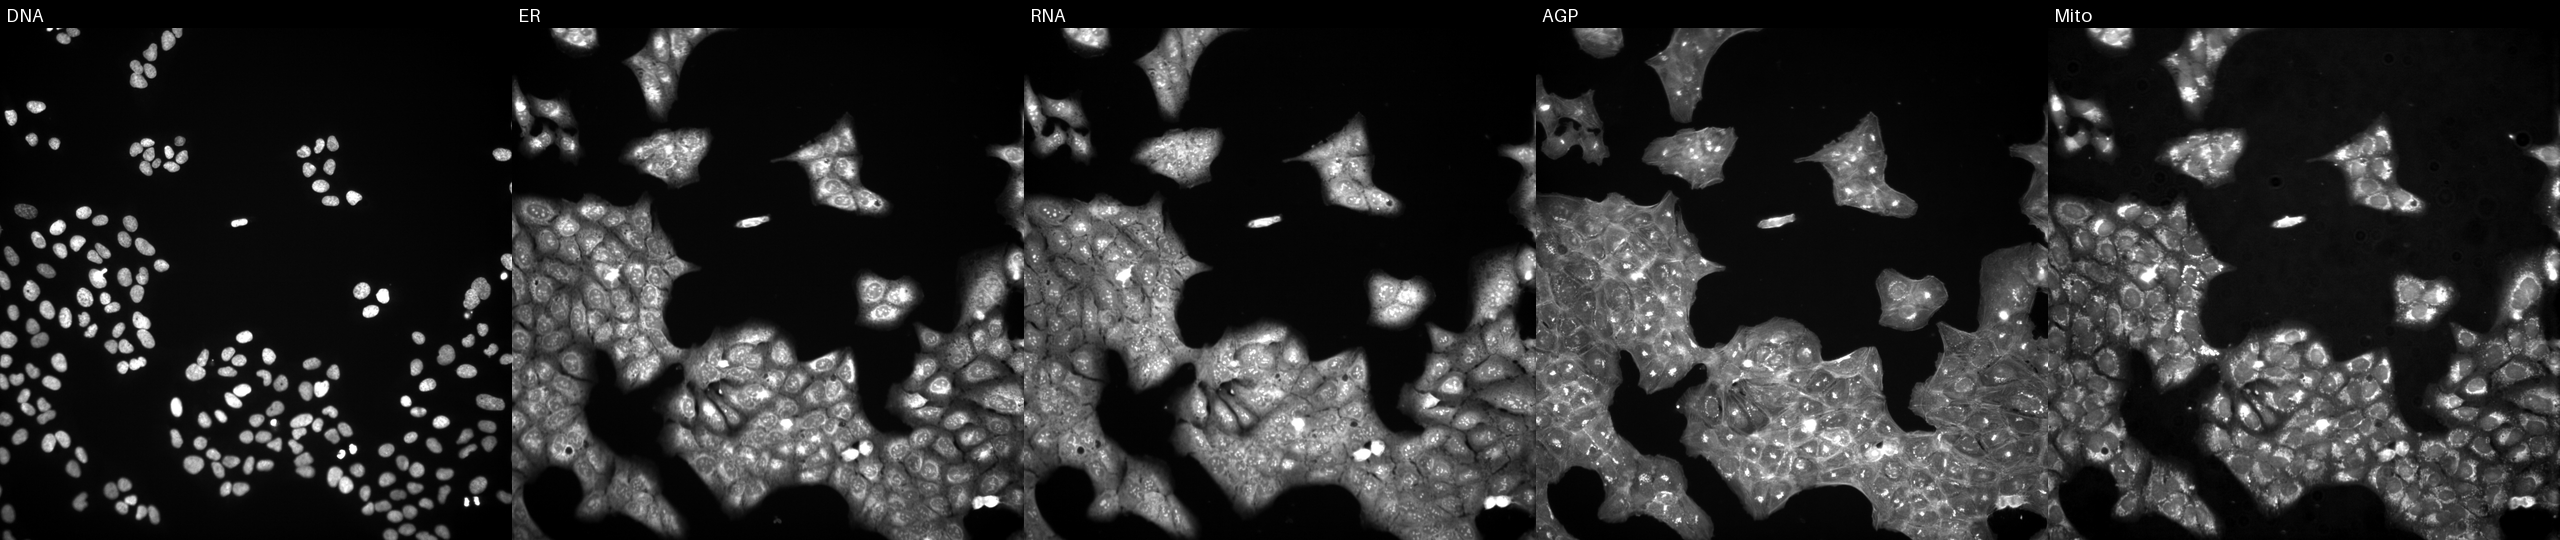
JUMP Cell Painting — TARGET2 plate. U2OS cells treated with a small-molecule compound (JUMP id JCP2022_050516). Panels show, left to right, DNA (nuclei); ER (endoplasmic reticulum); RNA (nucleoli and cytoplasmic RNA); AGP (actin cytoskeleton, Golgi, and plasma membrane); Mito (mitochondria).